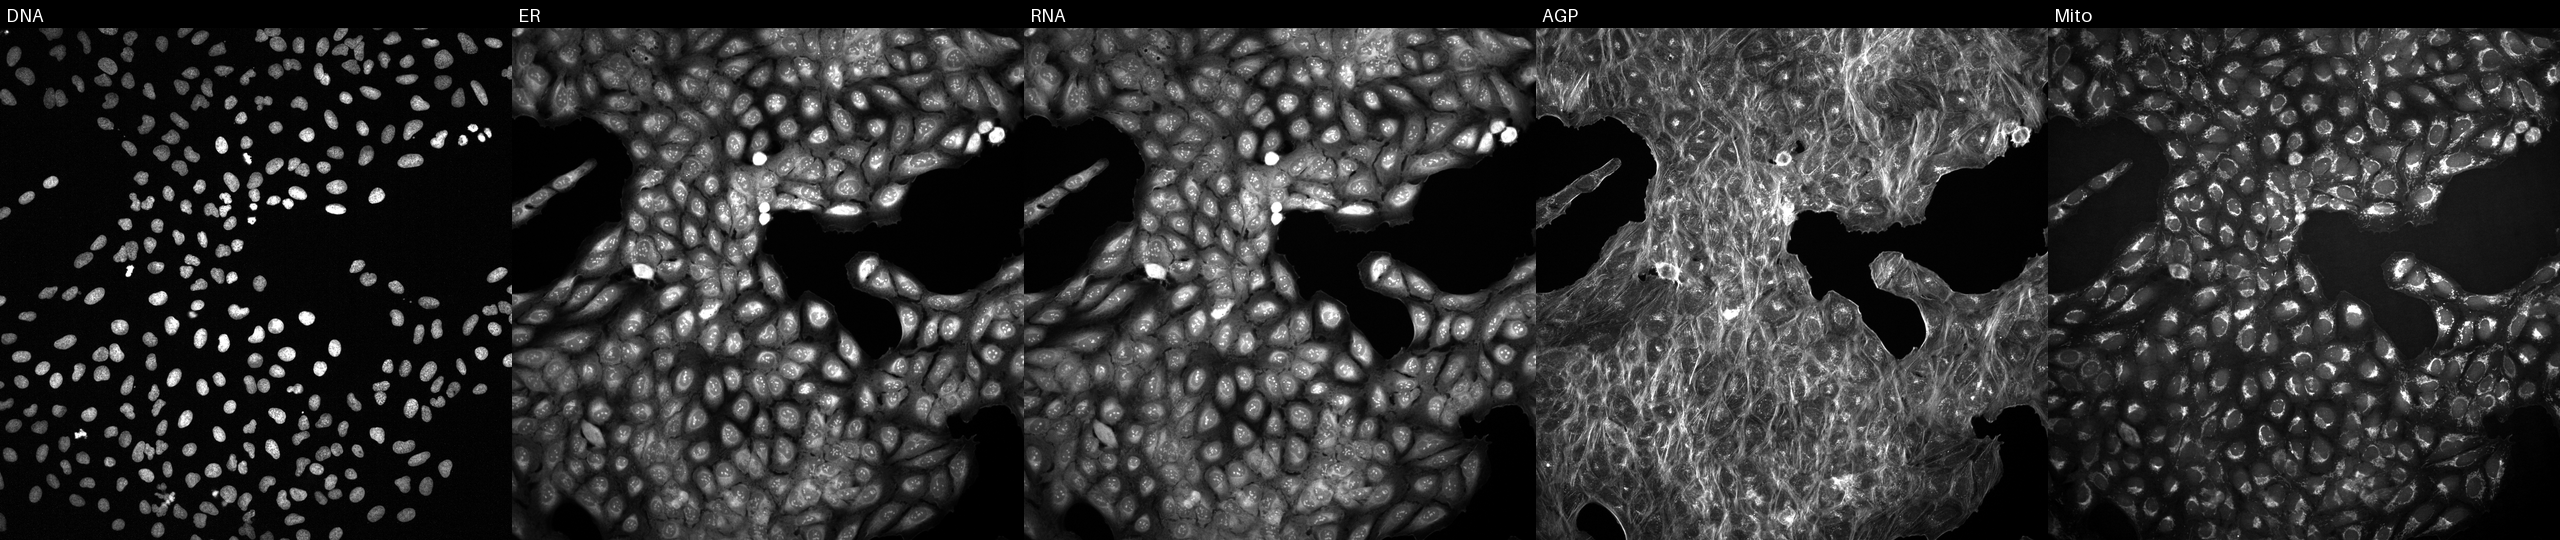
This image strip shows the five Cell Painting channels for a single field of U2OS cells with an unidentified perturbation (not annotated in JUMP metadata). From left to right: DNA (nuclei); ER (endoplasmic reticulum); RNA (nucleoli and cytoplasmic RNA); AGP (actin cytoskeleton, Golgi, and plasma membrane); Mito (mitochondria). Source 2, plate 1053601756, well L03.